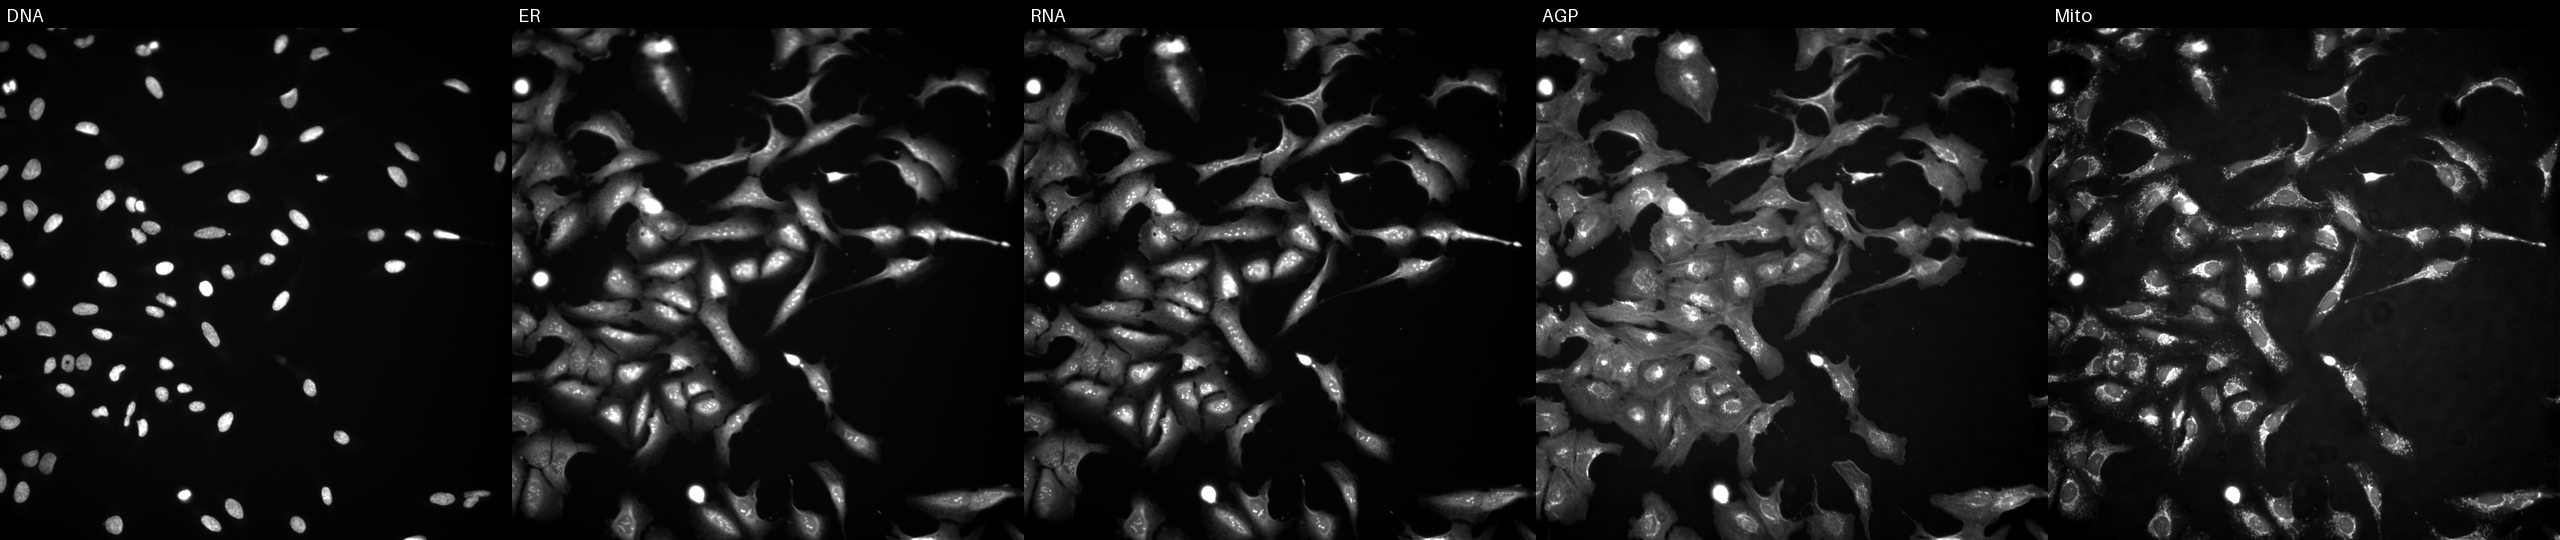
JUMP Cell Painting — ORF plate. U2OS cells in an empty control well (no perturbation) (JUMP id JCP2022_999999). Panels show, left to right, DNA (nuclei); ER (endoplasmic reticulum); RNA (nucleoli and cytoplasmic RNA); AGP (actin cytoskeleton, Golgi, and plasma membrane); Mito (mitochondria). Source 4, plate BR00117035, well B16.